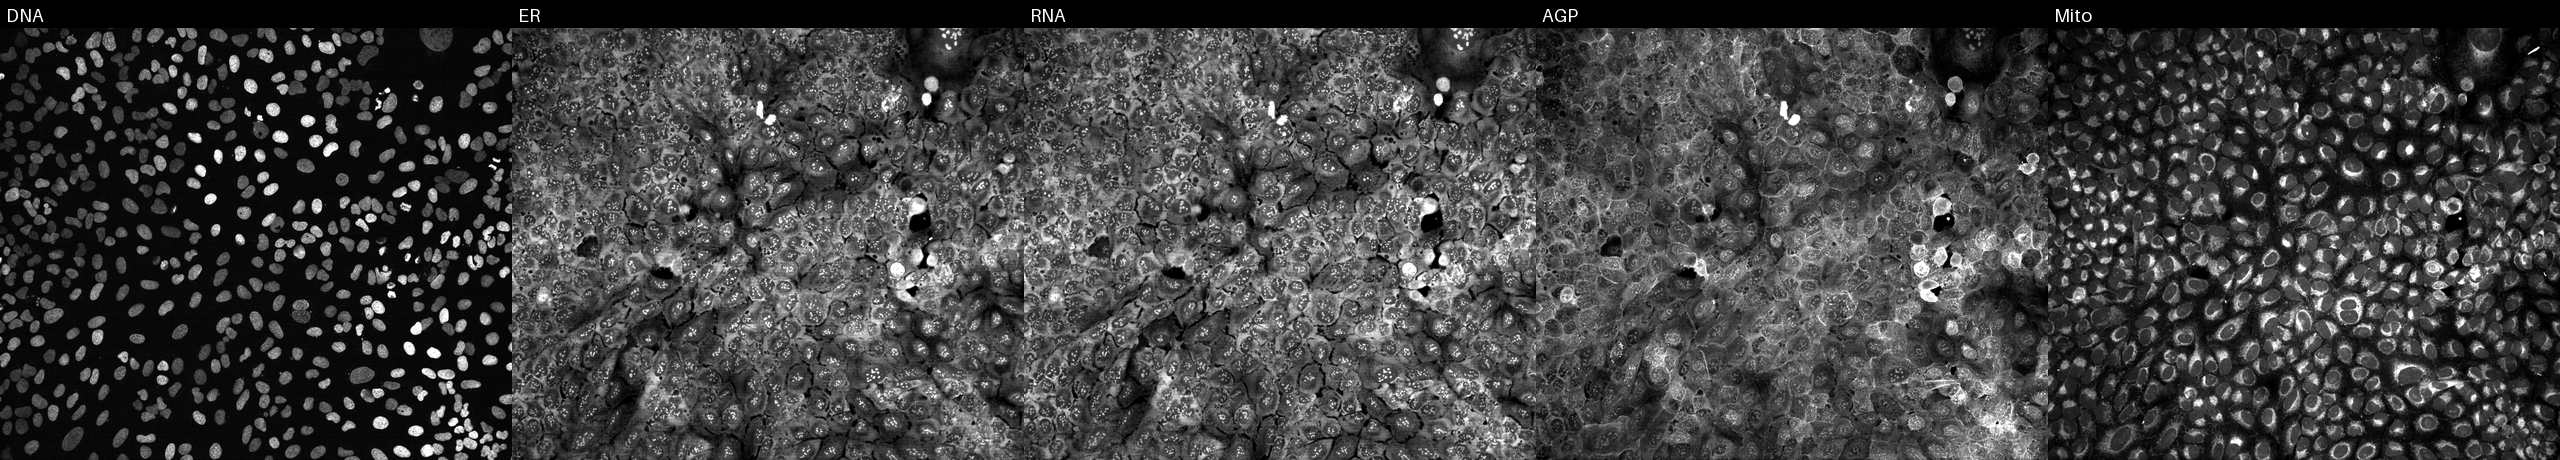
From left to right: DNA (nuclei); ER (endoplasmic reticulum); RNA (nucleoli and cytoplasmic RNA); AGP (actin cytoskeleton, Golgi, and plasma membrane); Mito (mitochondria). U2OS osteosarcoma cells CRISPR-edited to disrupt RAB33B (JUMP id JCP2022_805765). Cell Painting assay, JUMP-CP dataset.